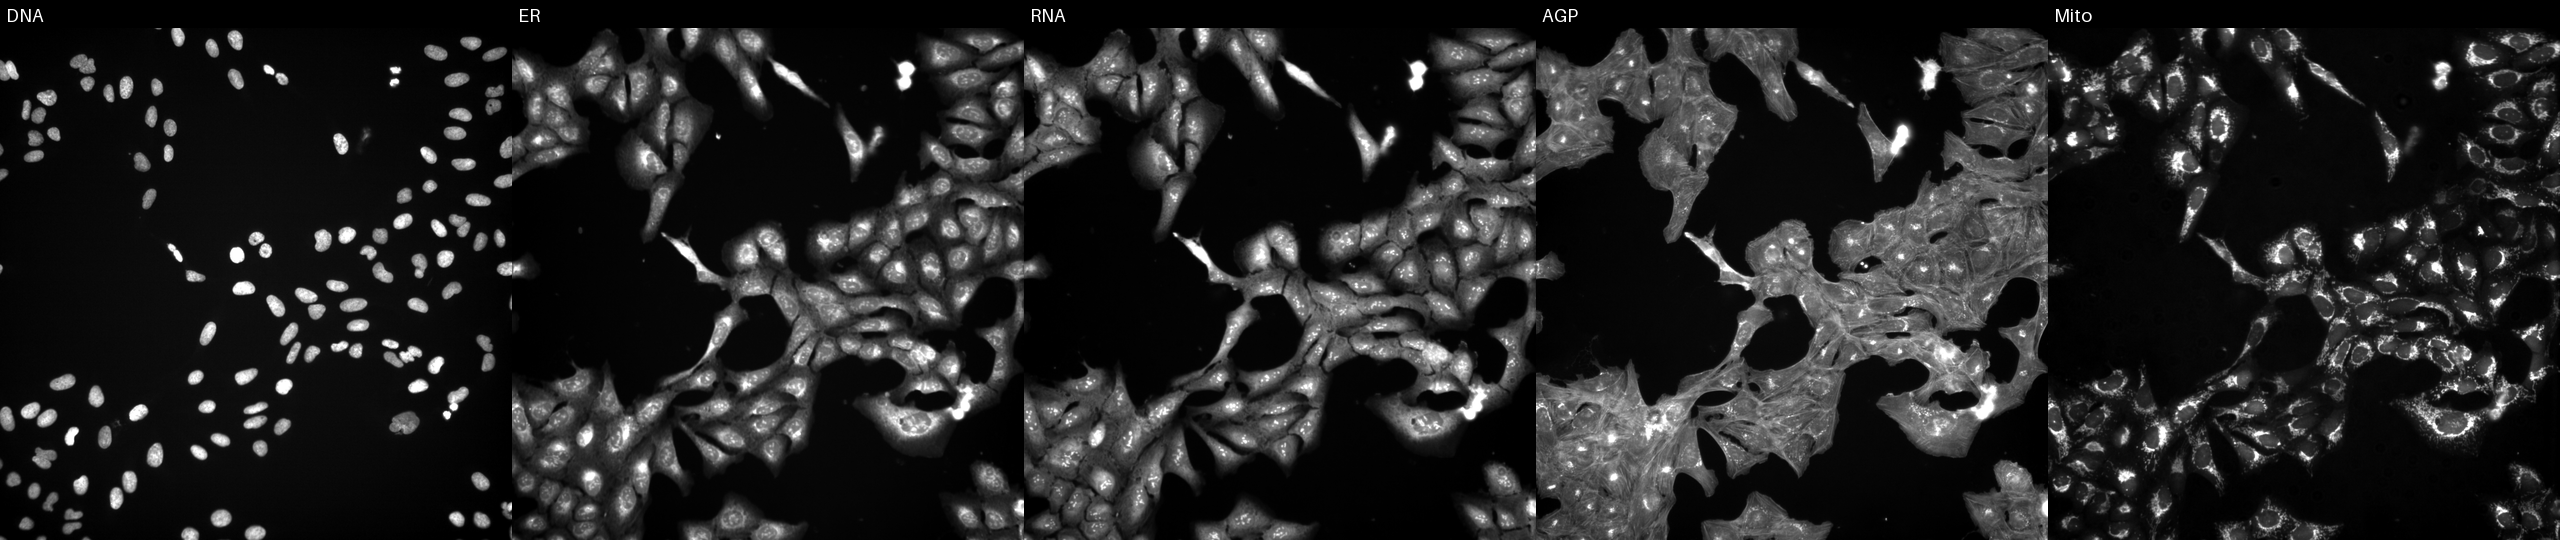
Channels (left→right): DNA (nuclei); ER (endoplasmic reticulum); RNA (nucleoli and cytoplasmic RNA); AGP (actin cytoskeleton, Golgi, and plasma membrane); Mito (mitochondria). U2OS osteosarcoma cells exposed to DMSO alone as a negative control. Cell Painting assay, JUMP-CP dataset. Source 3, plate JCPQC051, well F13.